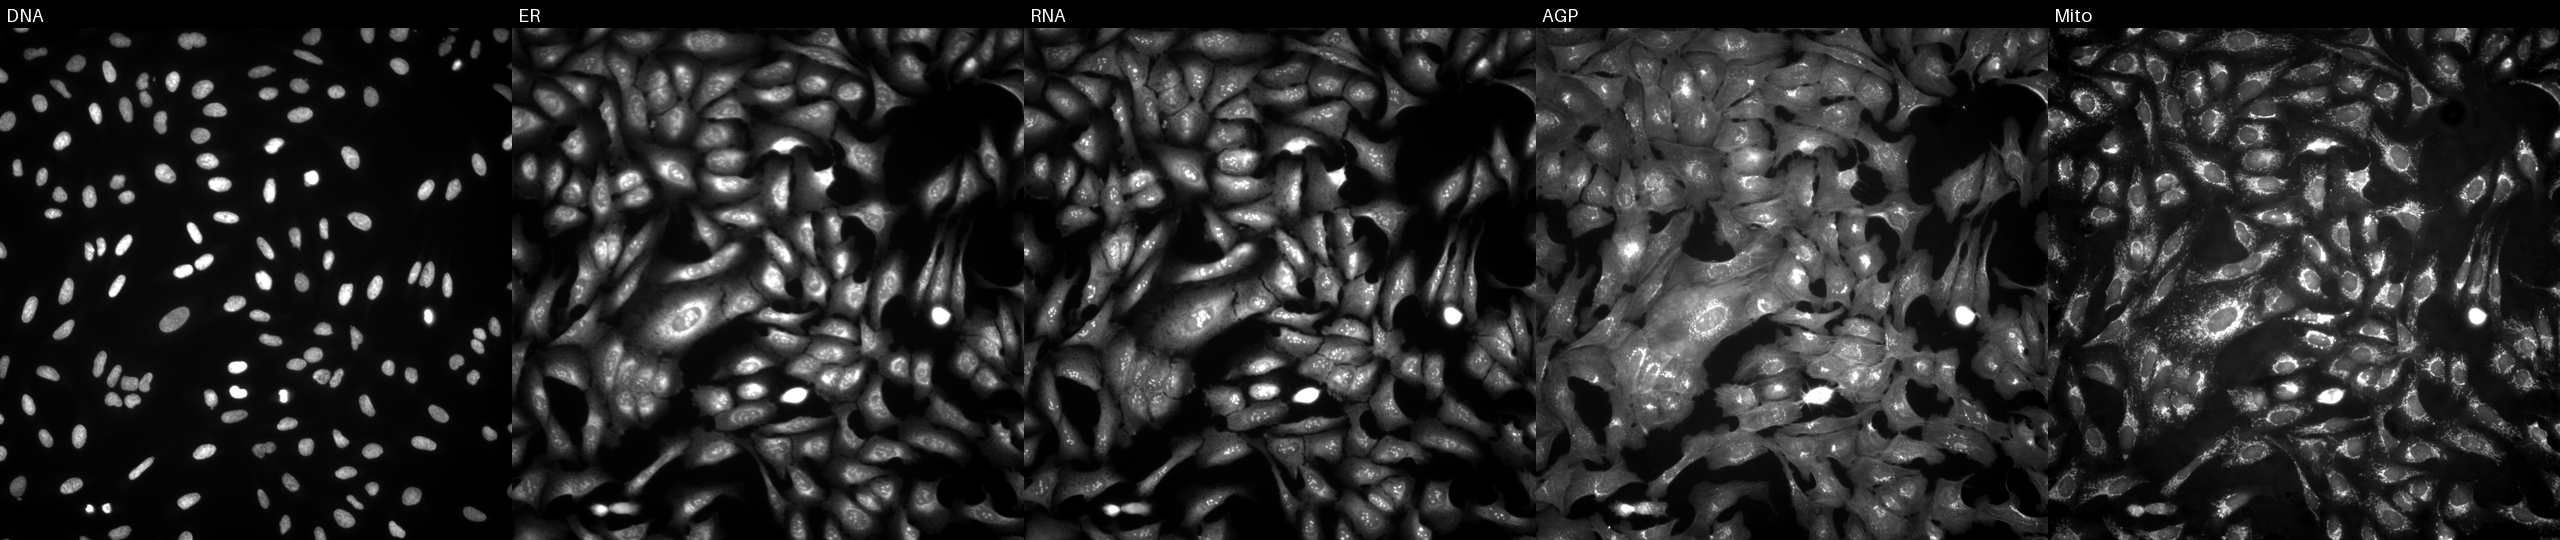
Five-channel Cell Painting image of U2OS cells overexpressing JMJD1C-AS1 via ORF transduction. Channels (left→right): Hoechst 33342, concanavalin A, SYTO 14, phalloidin and WGA, MitoTracker.